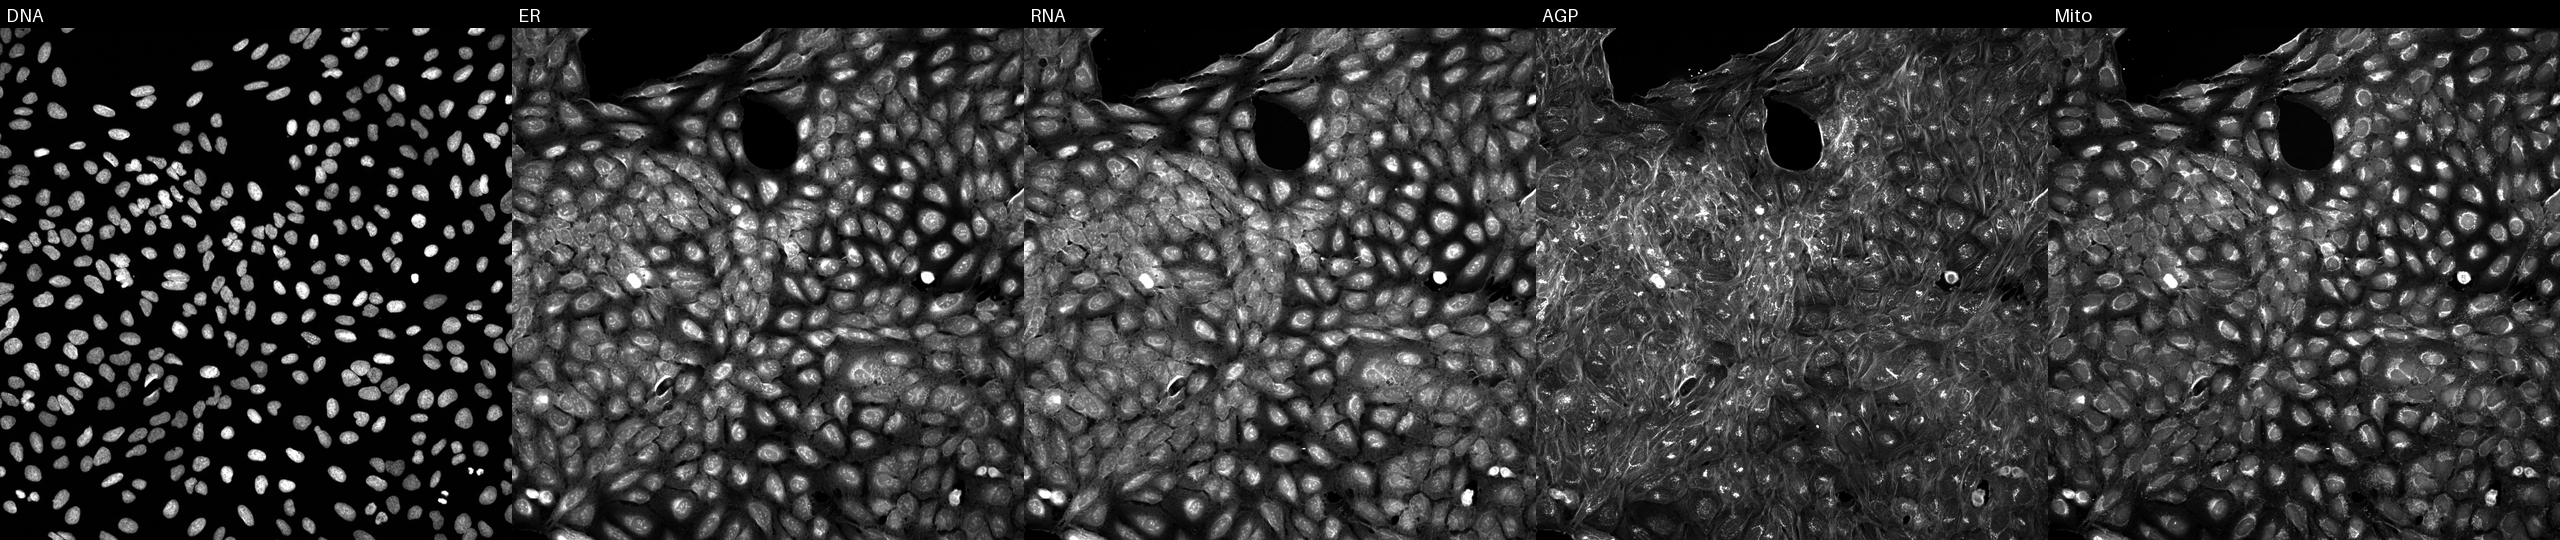
This image strip shows the five Cell Painting channels for a single field of U2OS cells treated with a small-molecule compound. Channels (left→right): DNA, ER, RNA, AGP, and Mito.